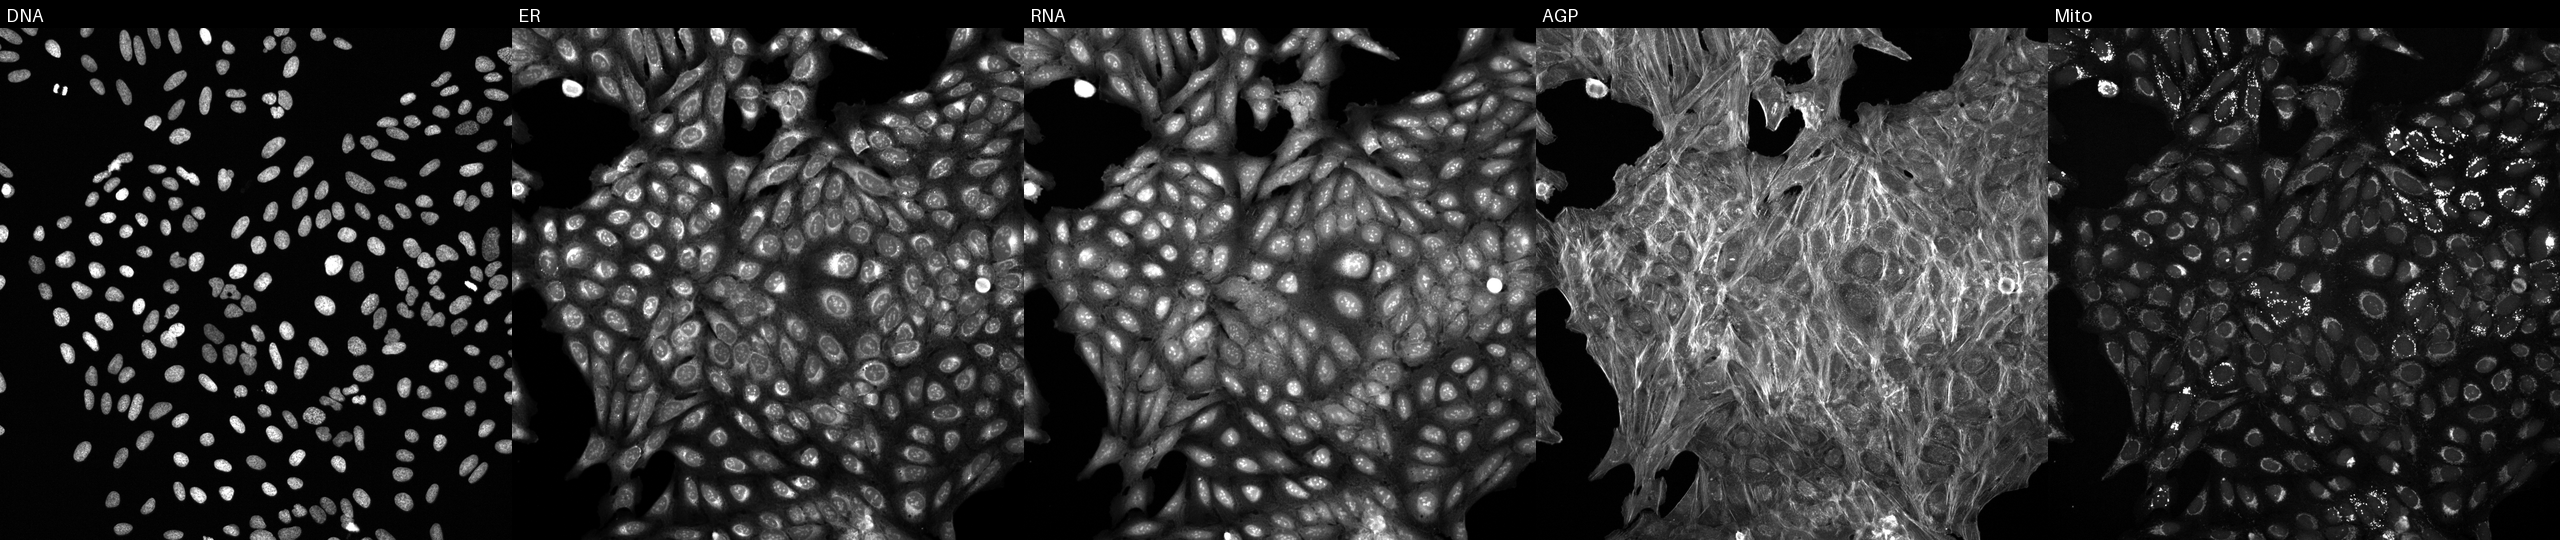
JUMP Cell Painting — TARGET2 plate. U2OS cells treated with a small-molecule compound (InChIKey RNSLRQNDXRSASX-UHFFFAOYSA-N) (JUMP id JCP2022_079562). Channels (left→right): Hoechst 33342, concanavalin A, SYTO 14, phalloidin and WGA, MitoTracker.